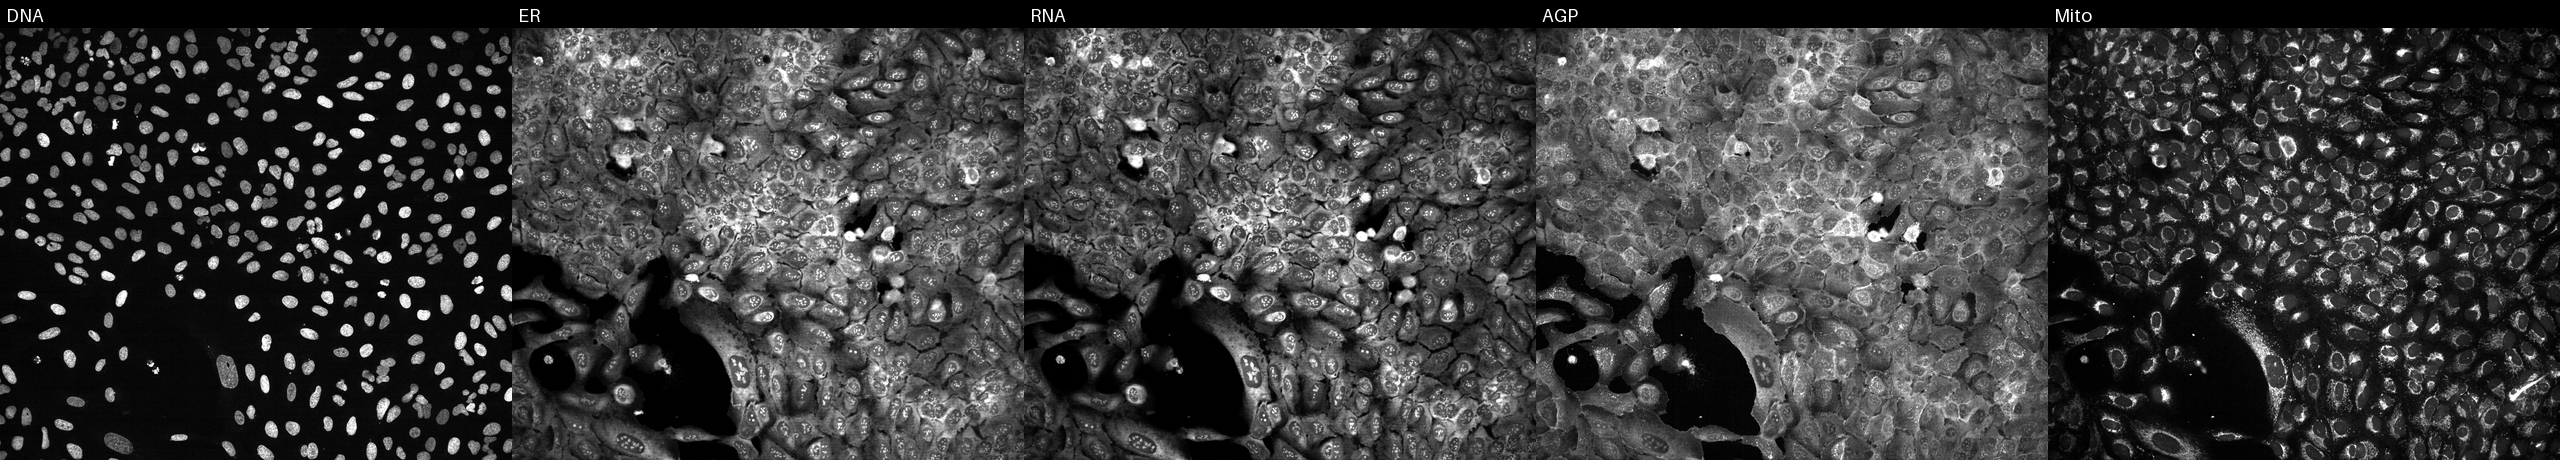
This image strip shows the five Cell Painting channels for a single field of U2OS cells CRISPR-edited to disrupt FKBP10. From left to right: DNA (nuclei); ER (endoplasmic reticulum); RNA (nucleoli and cytoplasmic RNA); AGP (actin cytoskeleton, Golgi, and plasma membrane); Mito (mitochondria).